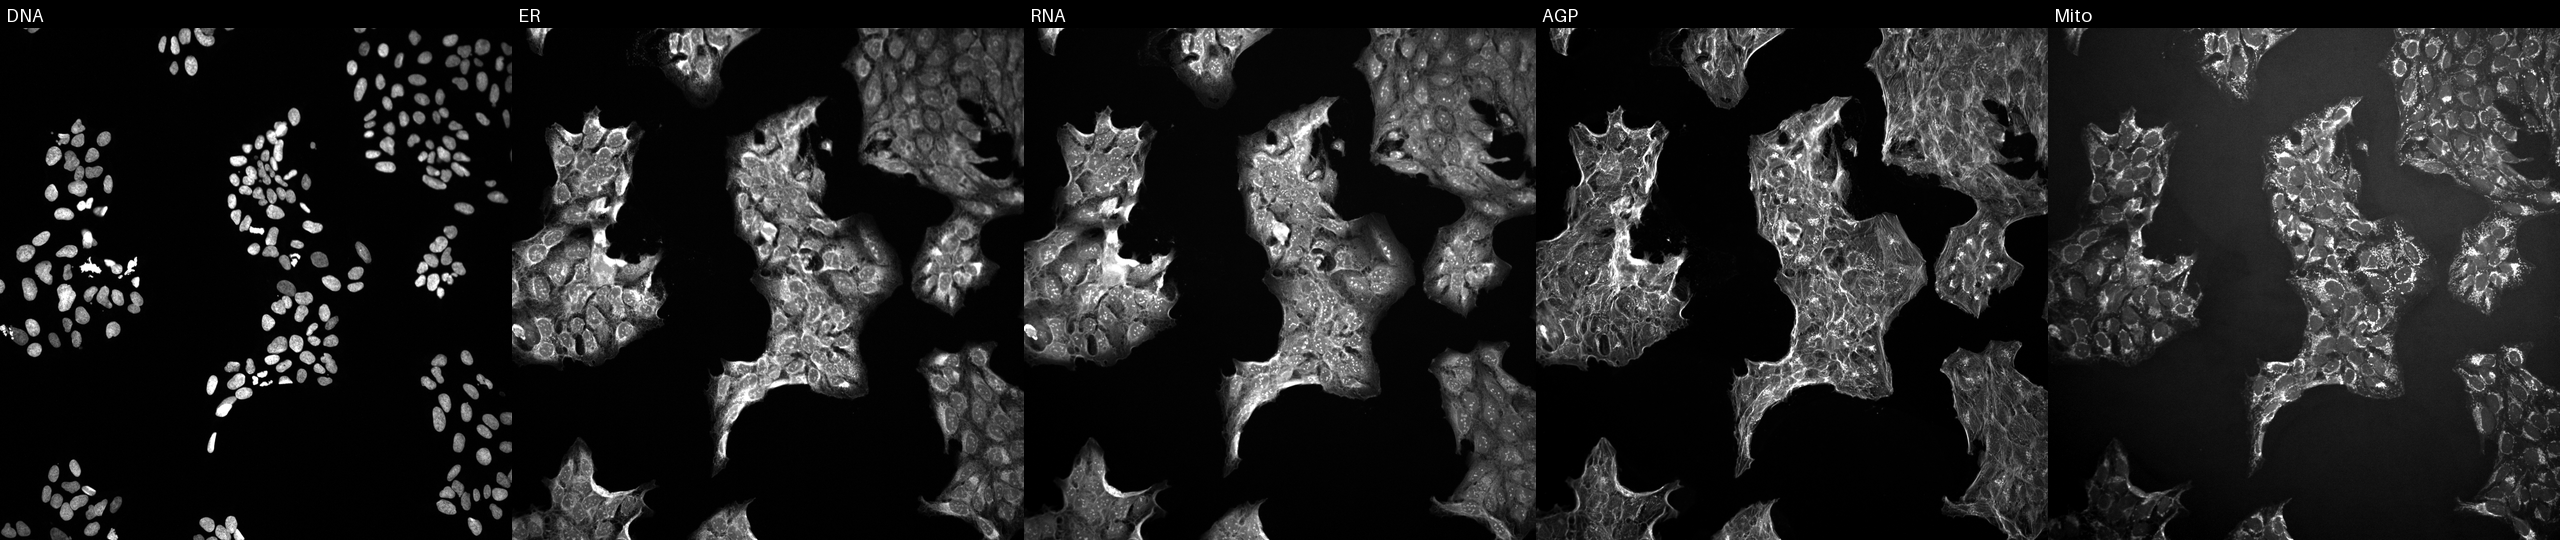
Five-channel Cell Painting image of U2OS cells treated with LY2109761 (positive-control compound). Panels show, left to right, Hoechst 33342, concanavalin A, SYTO 14, phalloidin and WGA, MitoTracker.